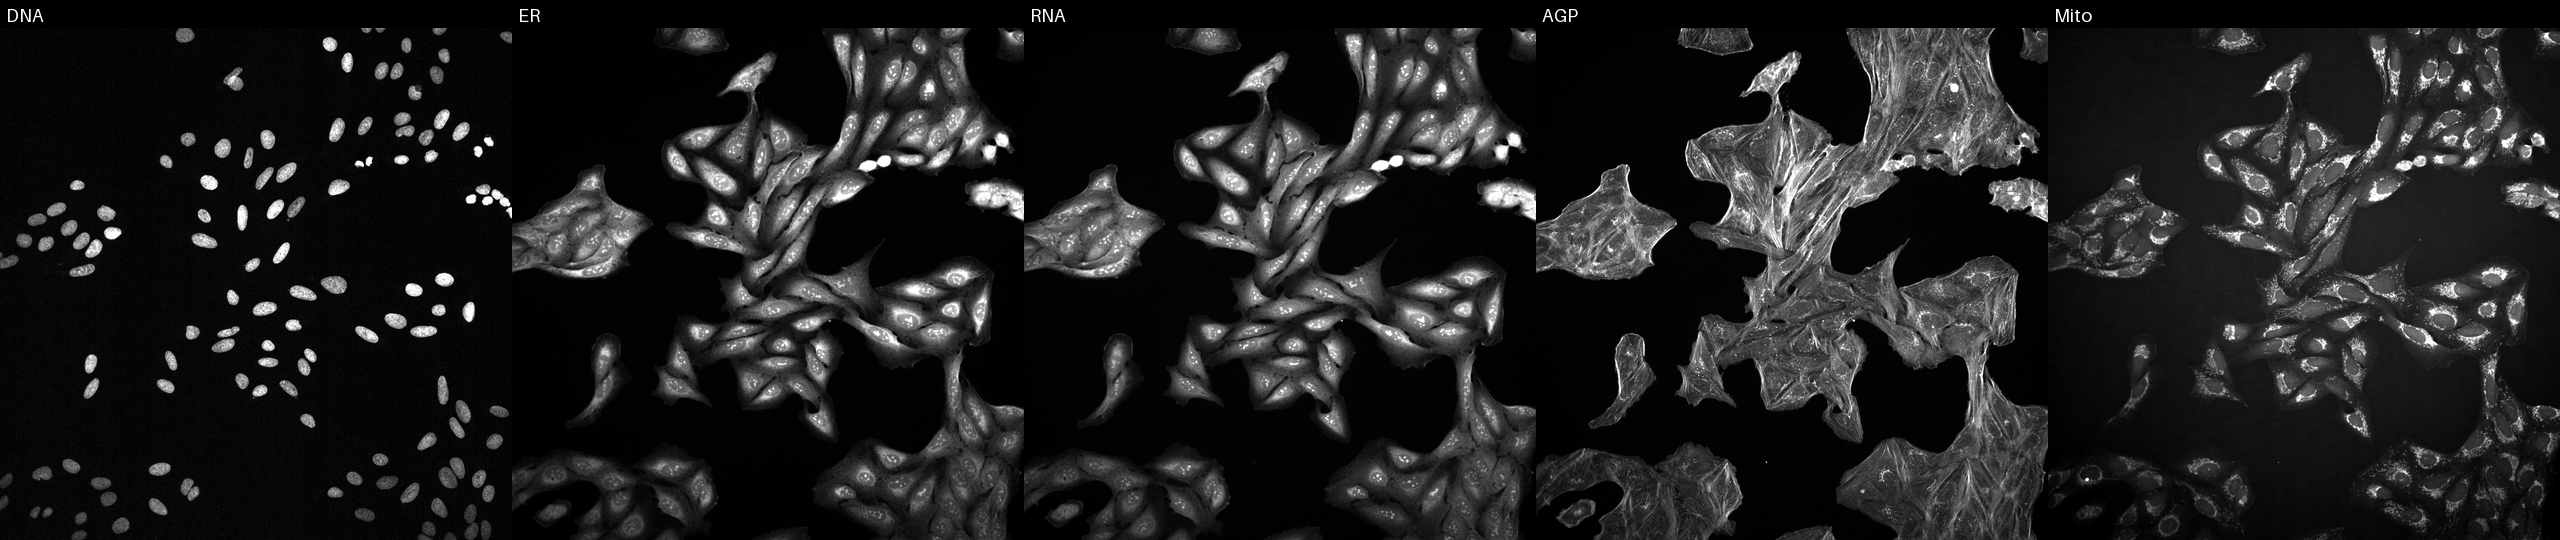
High-content fluorescence microscopy (Cell Painting). Cell line: U2OS. Perturbation: exposed to a small-molecule compound [SMILES: CCOC(=O)C1=C(COCCN)N=C(C)C(C(=O)OC)C1c1ccccc1Cl]. The five panels, left to right, show Hoechst 33342, concanavalin A, SYTO 14, phalloidin and WGA, MitoTracker.